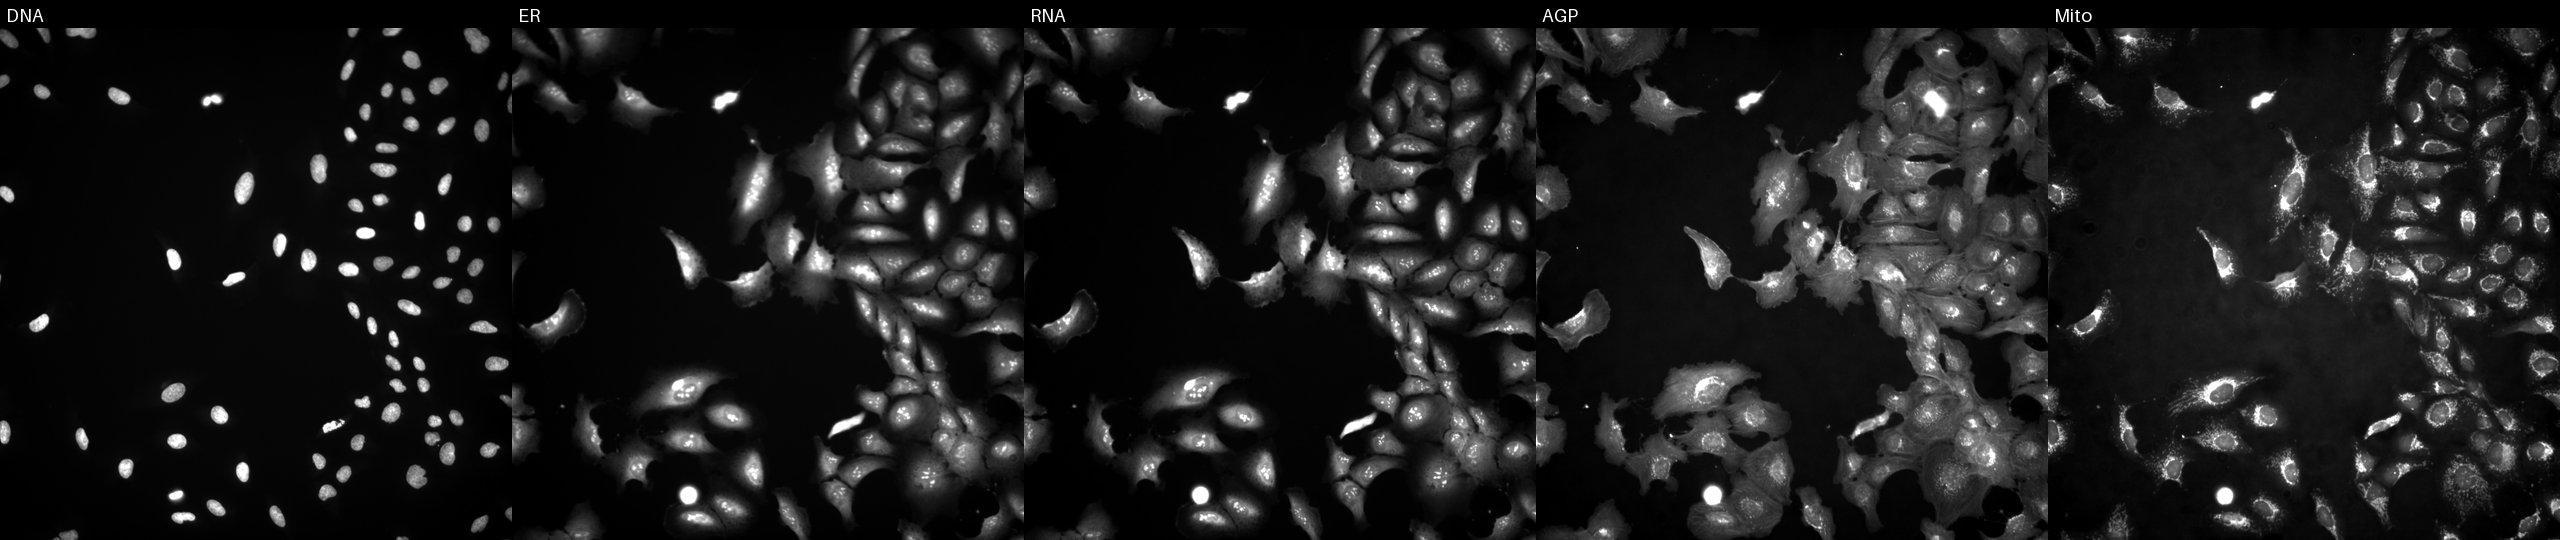
U2OS cells, Cell Painting assay, with PDS5B overexpressed (ORF) (JUMP id JCP2022_910876). From left to right: DNA (nuclei); ER (endoplasmic reticulum); RNA (nucleoli and cytoplasmic RNA); AGP (actin cytoskeleton, Golgi, and plasma membrane); Mito (mitochondria). Each panel is percentile-stretched 16-bit fluorescence.